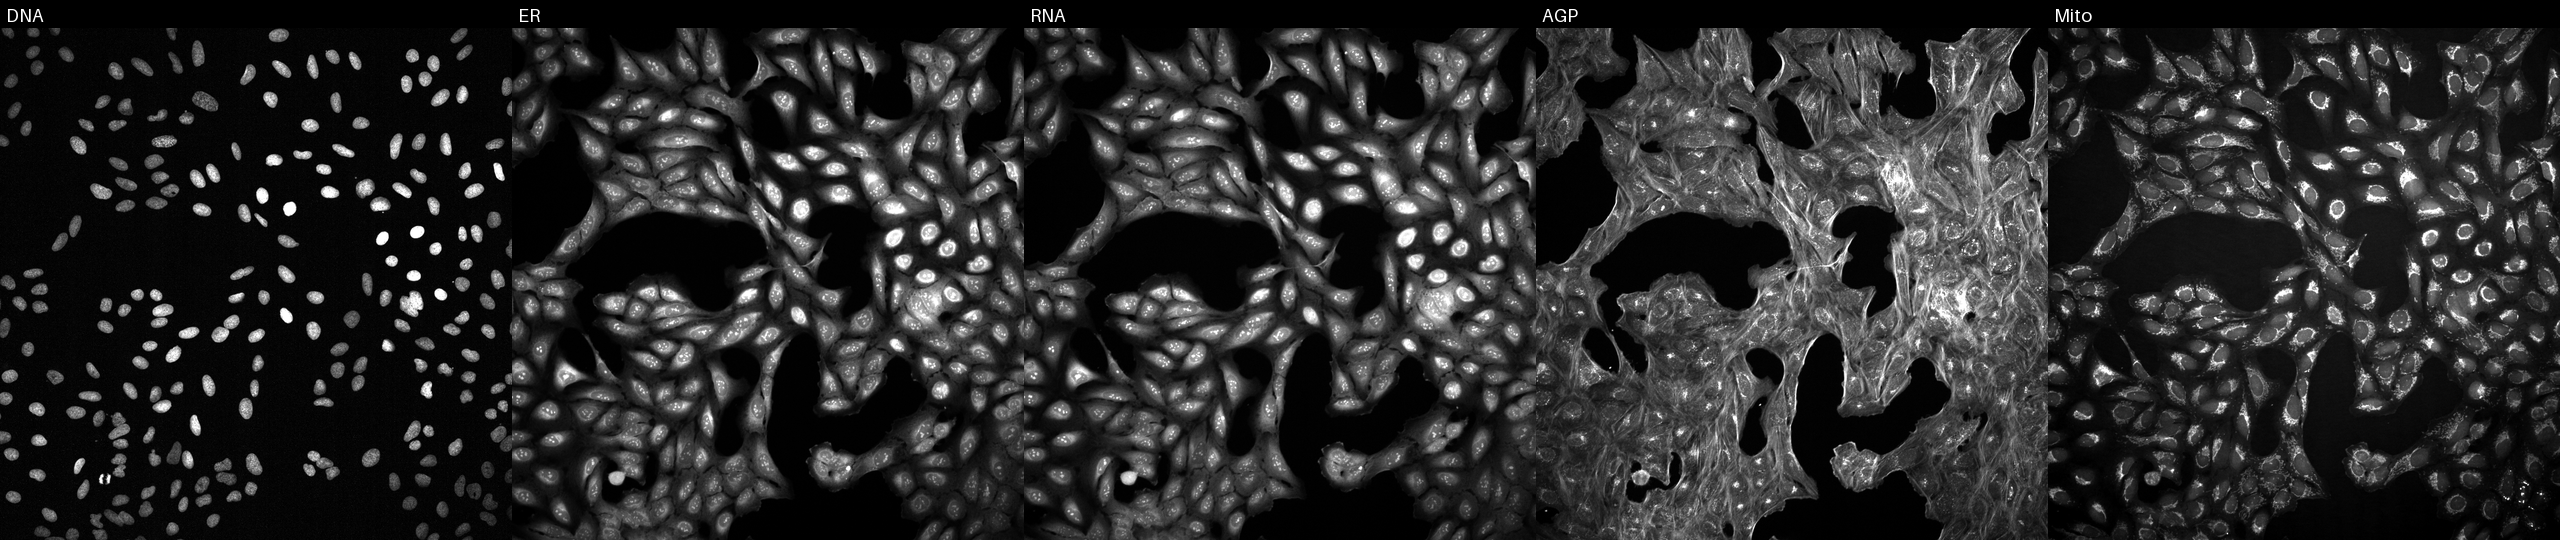
Panels show, left to right, DNA, ER, RNA, AGP, and Mito. U2OS osteosarcoma cells exposed to DMSO alone as a negative control. Cell Painting assay, JUMP-CP dataset.